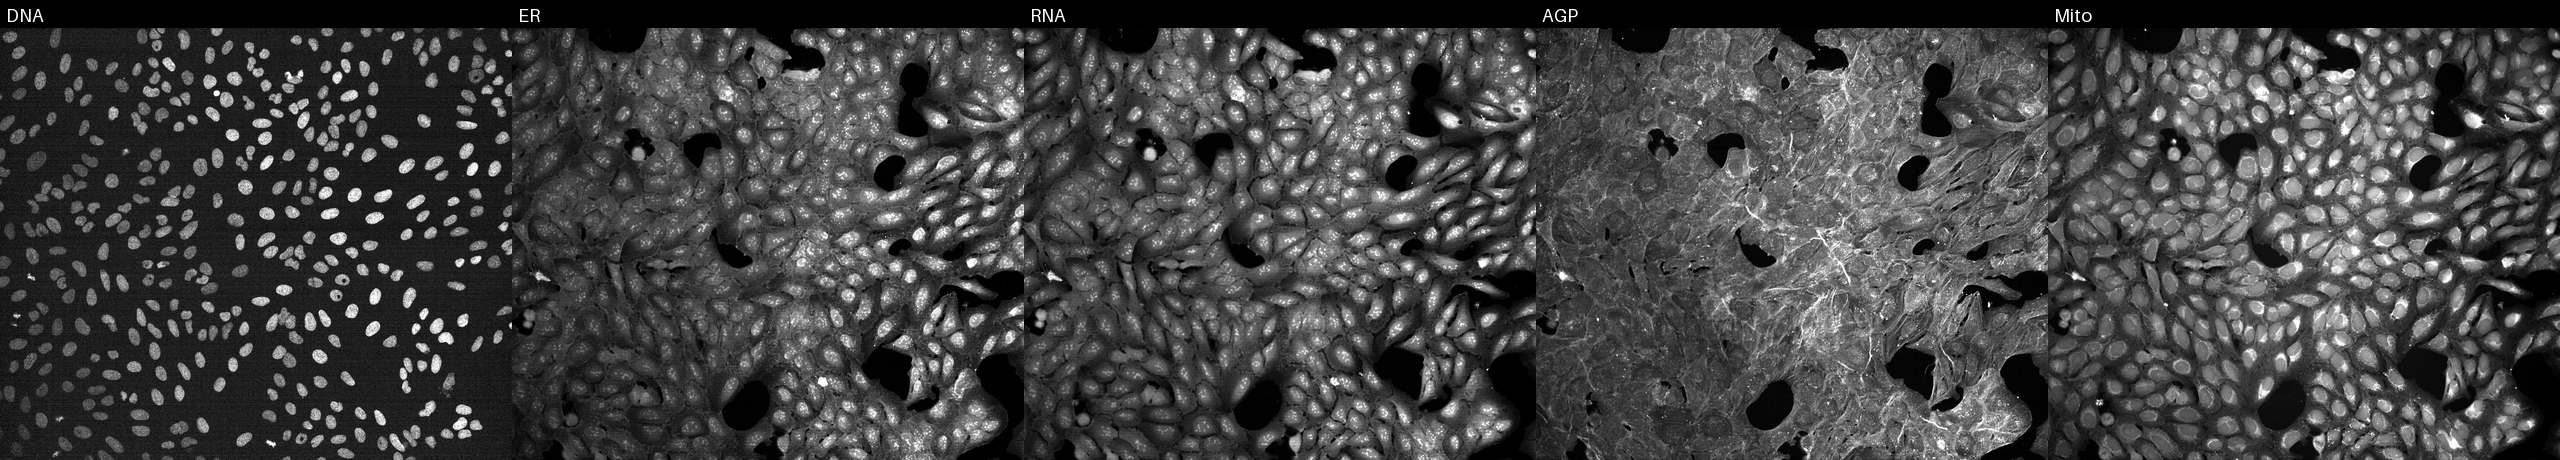
U2OS cells, Cell Painting assay, perturbed with a small-molecule compound (InChIKey RATZLMXRALDSJW-UHFFFAOYSA-N) (JUMP id JCP2022_077142). Channels (left→right): DNA (nuclei); ER (endoplasmic reticulum); RNA (nucleoli and cytoplasmic RNA); AGP (actin cytoskeleton, Golgi, and plasma membrane); Mito (mitochondria). Each panel is percentile-stretched 16-bit fluorescence. Source 7, plate CP1-SC1-25, well P06.